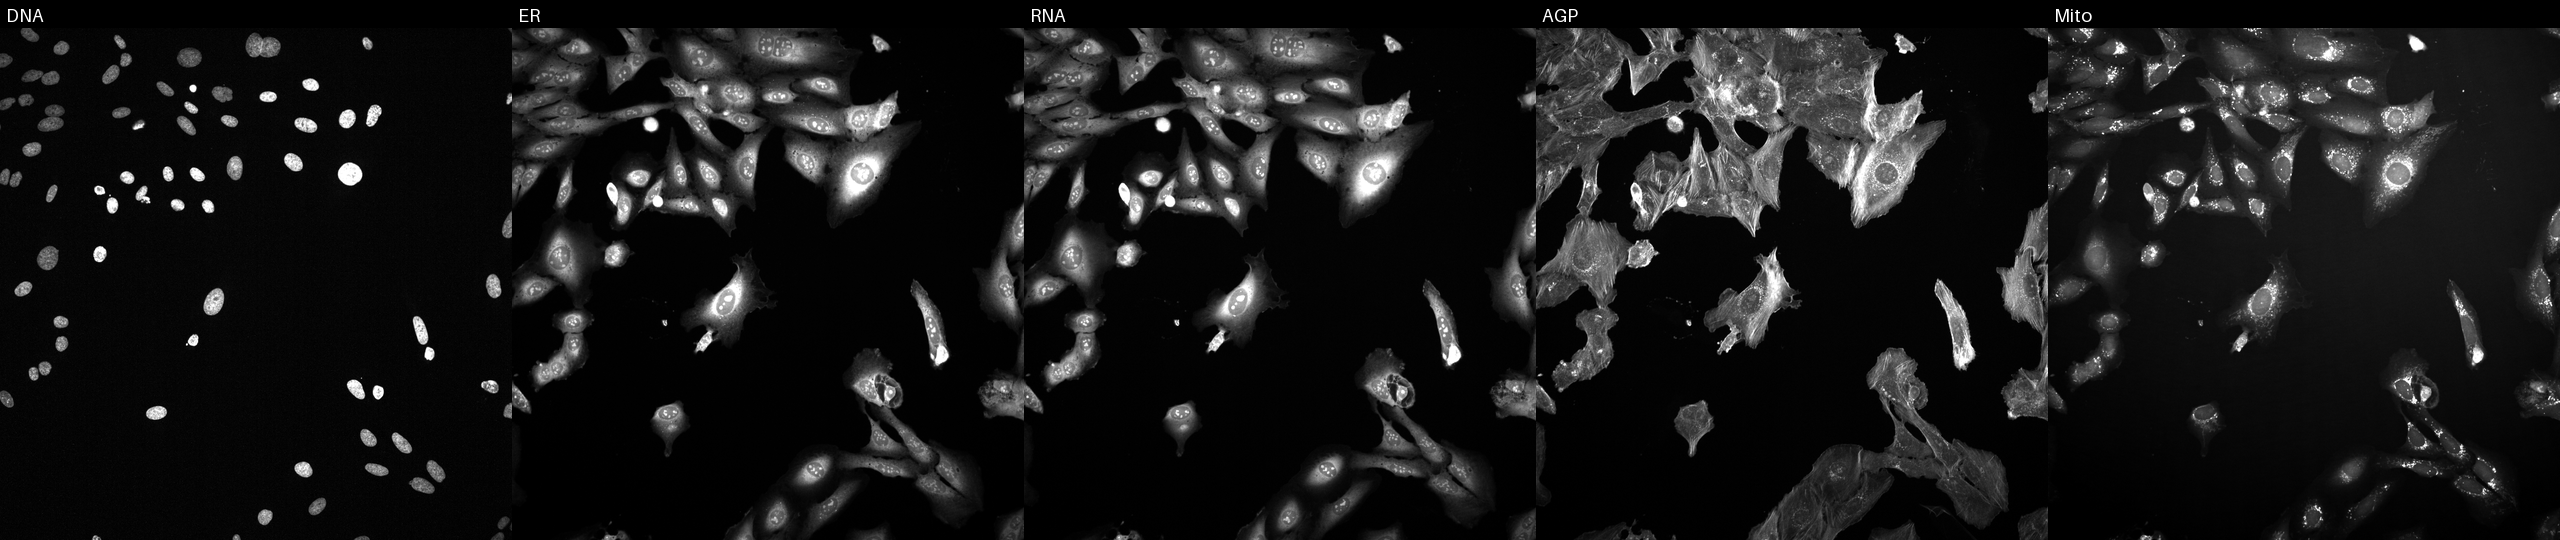
From left to right: Hoechst 33342, concanavalin A, SYTO 14, phalloidin and WGA, MitoTracker. U2OS osteosarcoma cells exposed to a small-molecule compound (InChIKey VSWDORGPIHIGNW-UHFFFAOYSA-N) [SMILES: S=C(S)N1CCCC1] (JUMP id JCP2022_096067). Cell Painting assay, JUMP-CP dataset.